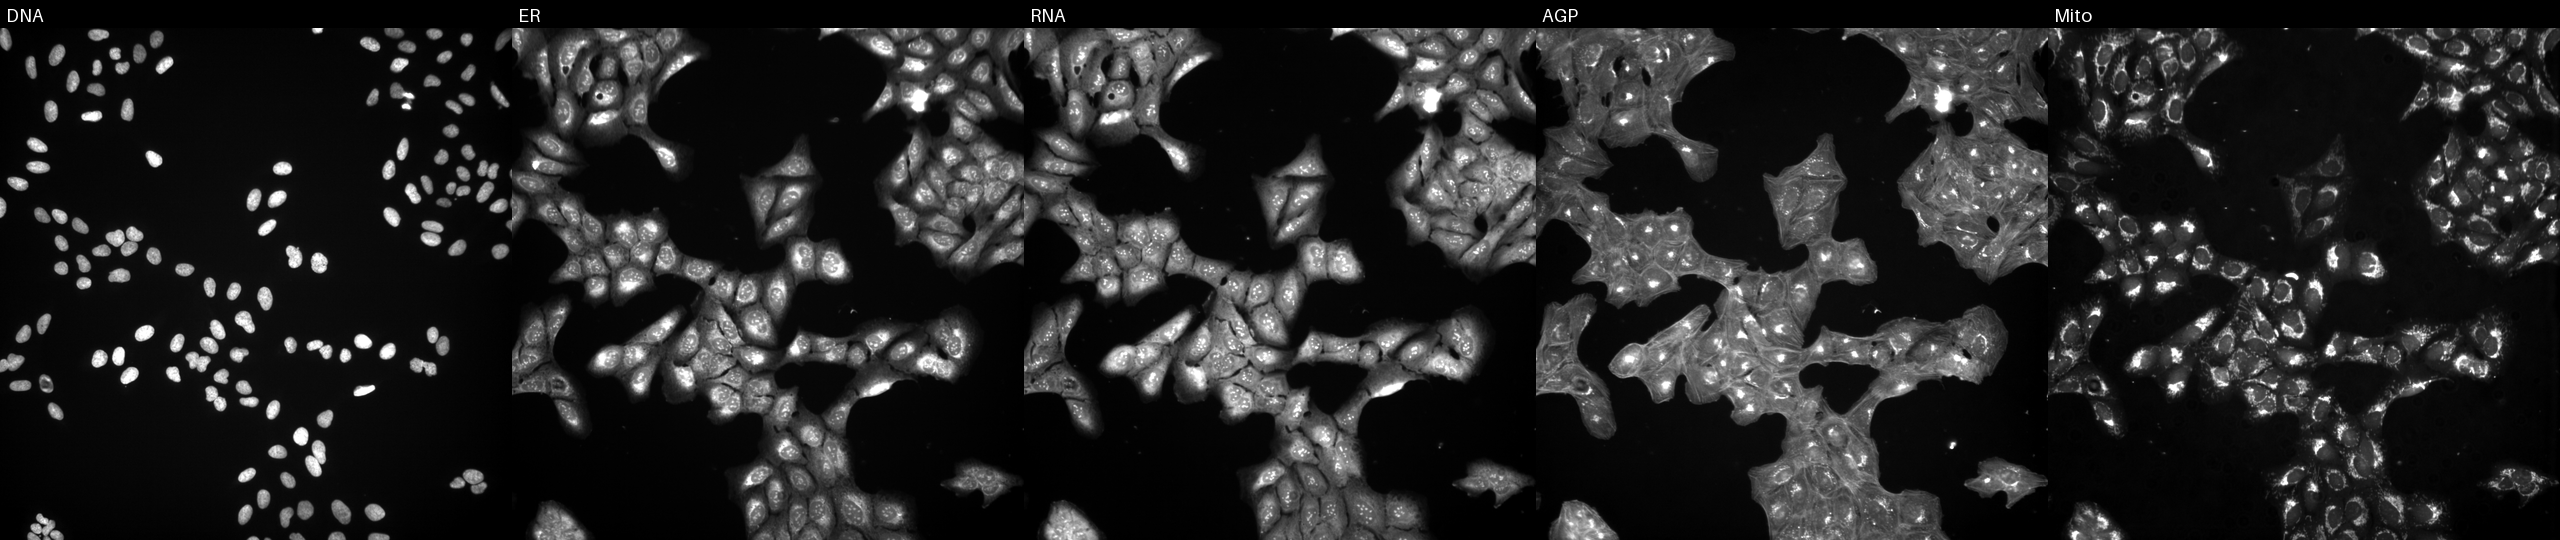
This image strip shows the five Cell Painting channels for a single field of U2OS cells treated with a small-molecule compound (InChIKey KJWGEXJCWCYEMI-UHFFFAOYSA-N). From left to right: DNA (nuclei); ER (endoplasmic reticulum); RNA (nucleoli and cytoplasmic RNA); AGP (actin cytoskeleton, Golgi, and plasma membrane); Mito (mitochondria).